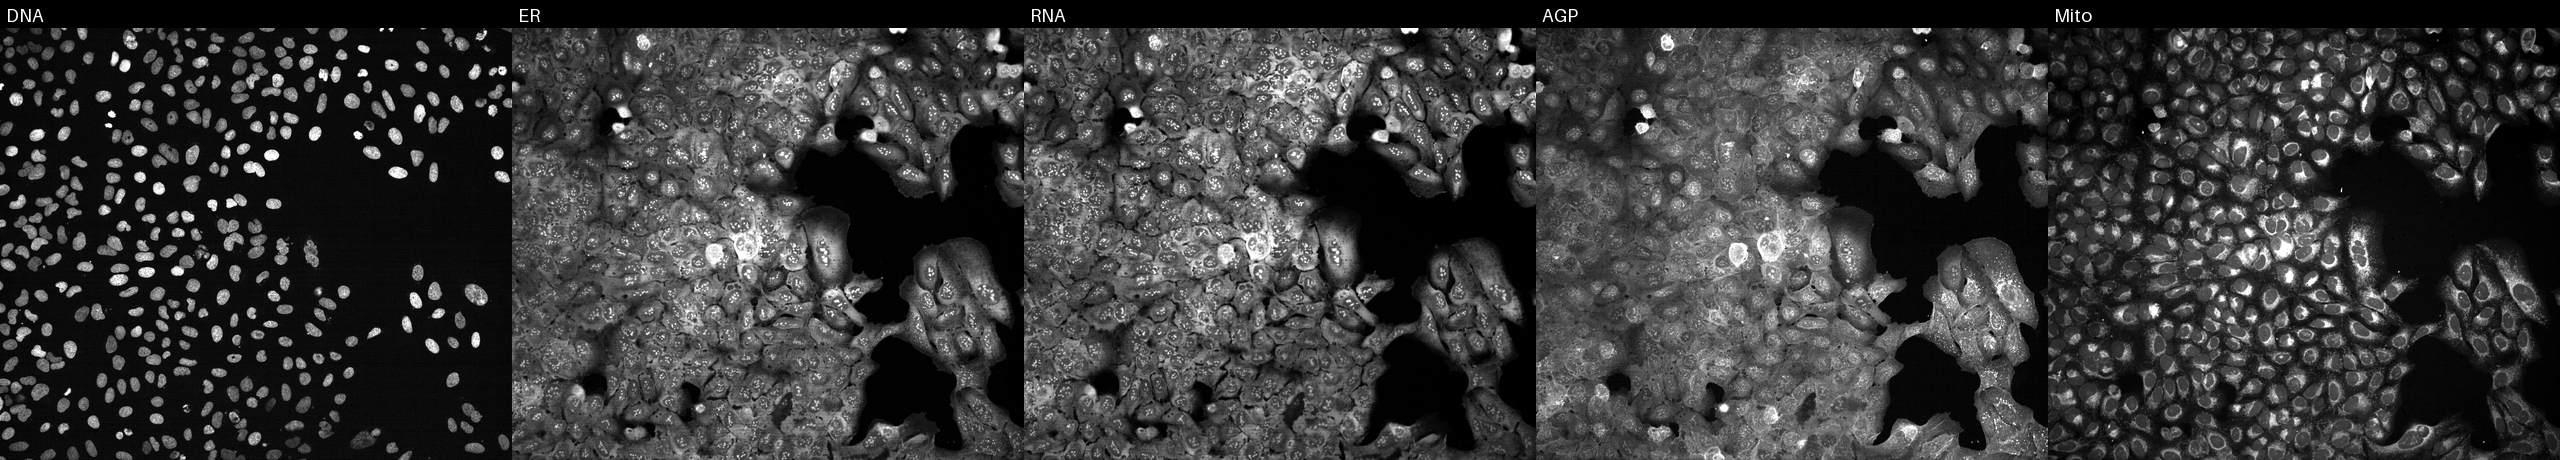
U2OS cells, Cell Painting assay, with TGM7 knocked out by CRISPR. Panels show, left to right, DNA, ER, RNA, AGP, and Mito. Each panel is percentile-stretched 16-bit fluorescence. Source 13, plate CP-CC9-R4-04, well O15.